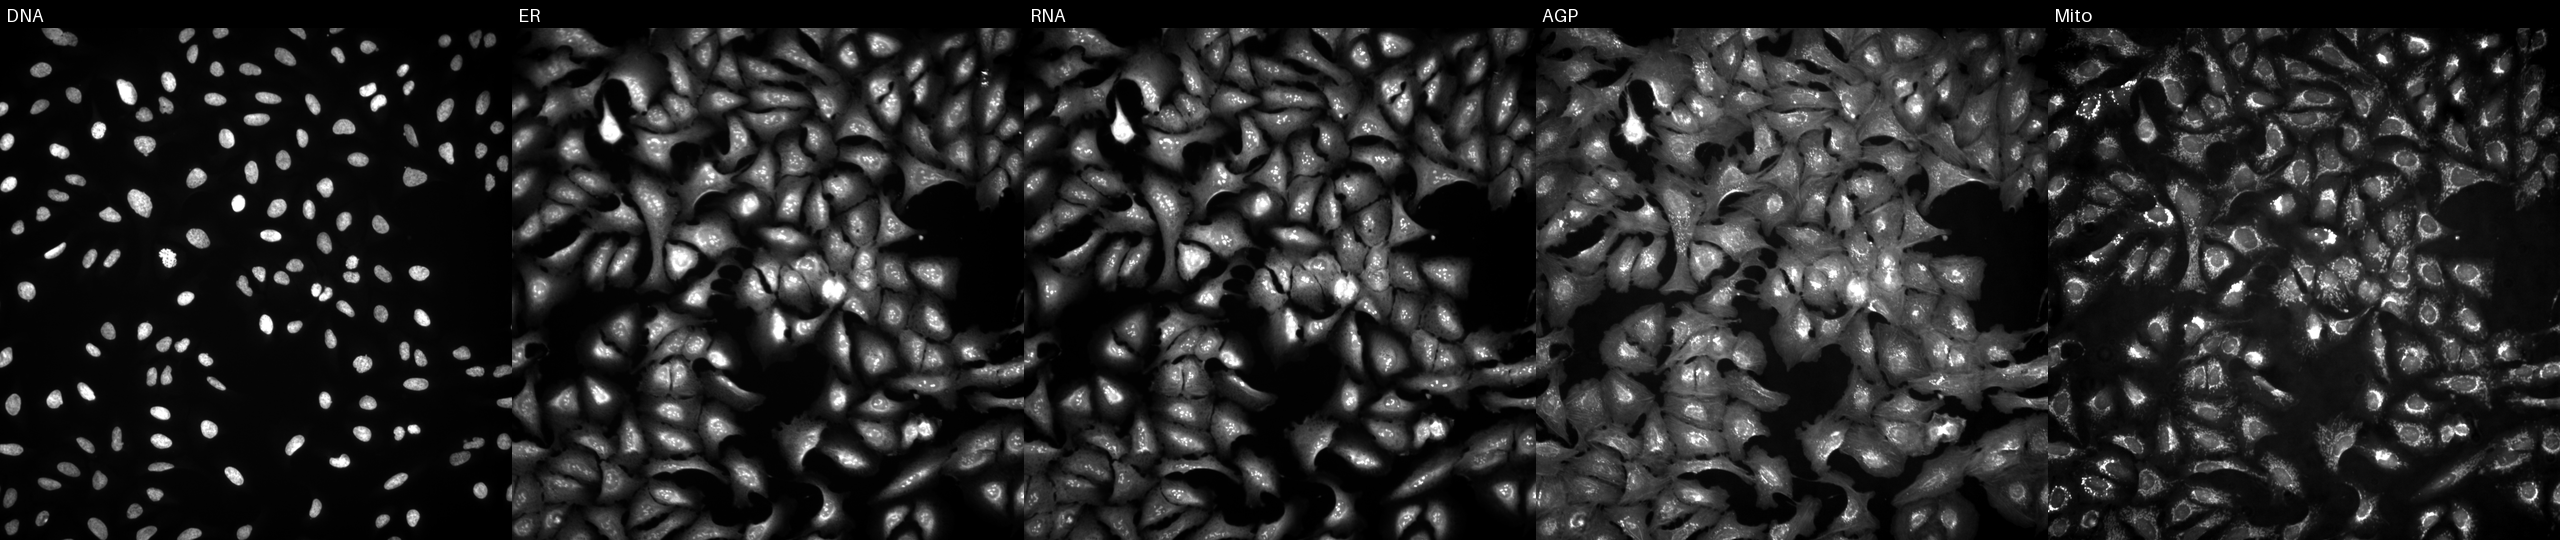
JUMP Cell Painting — ORF plate. U2OS cells overexpressing PFDN1 via ORF transduction (JUMP id JCP2022_901101). Panels show, left to right, DNA (nuclei); ER (endoplasmic reticulum); RNA (nucleoli and cytoplasmic RNA); AGP (actin cytoskeleton, Golgi, and plasma membrane); Mito (mitochondria). Source 4, plate BR00124787, well C04.